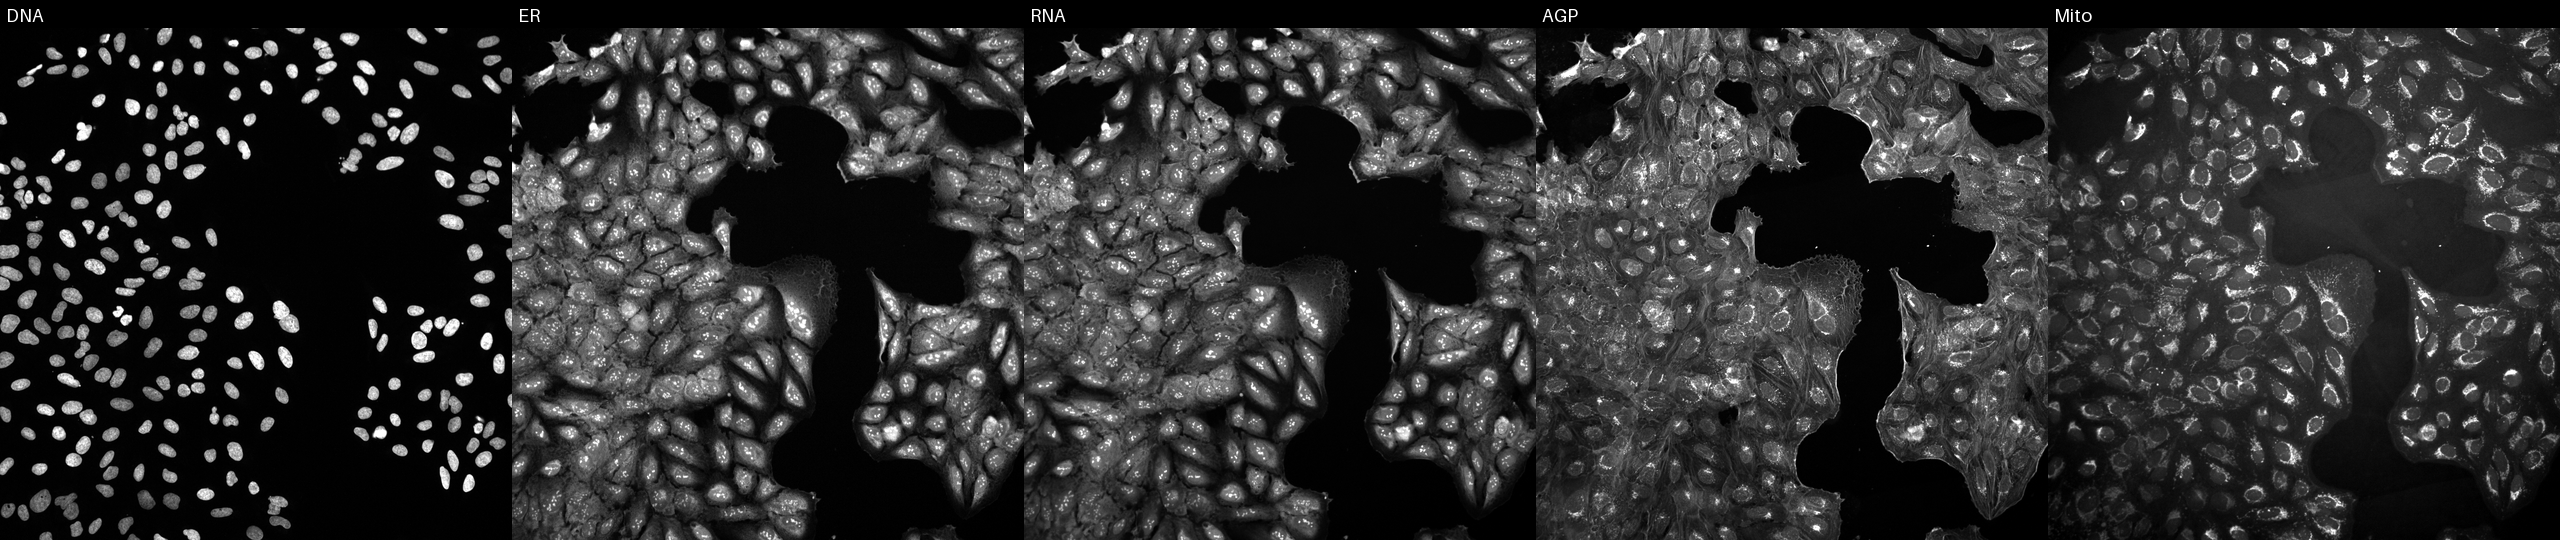
U2OS cells, Cell Painting assay, in an empty control well (no perturbation) (JUMP id JCP2022_999999). From left to right: DNA (nuclei); ER (endoplasmic reticulum); RNA (nucleoli and cytoplasmic RNA); AGP (actin cytoskeleton, Golgi, and plasma membrane); Mito (mitochondria). Each panel is percentile-stretched 16-bit fluorescence.